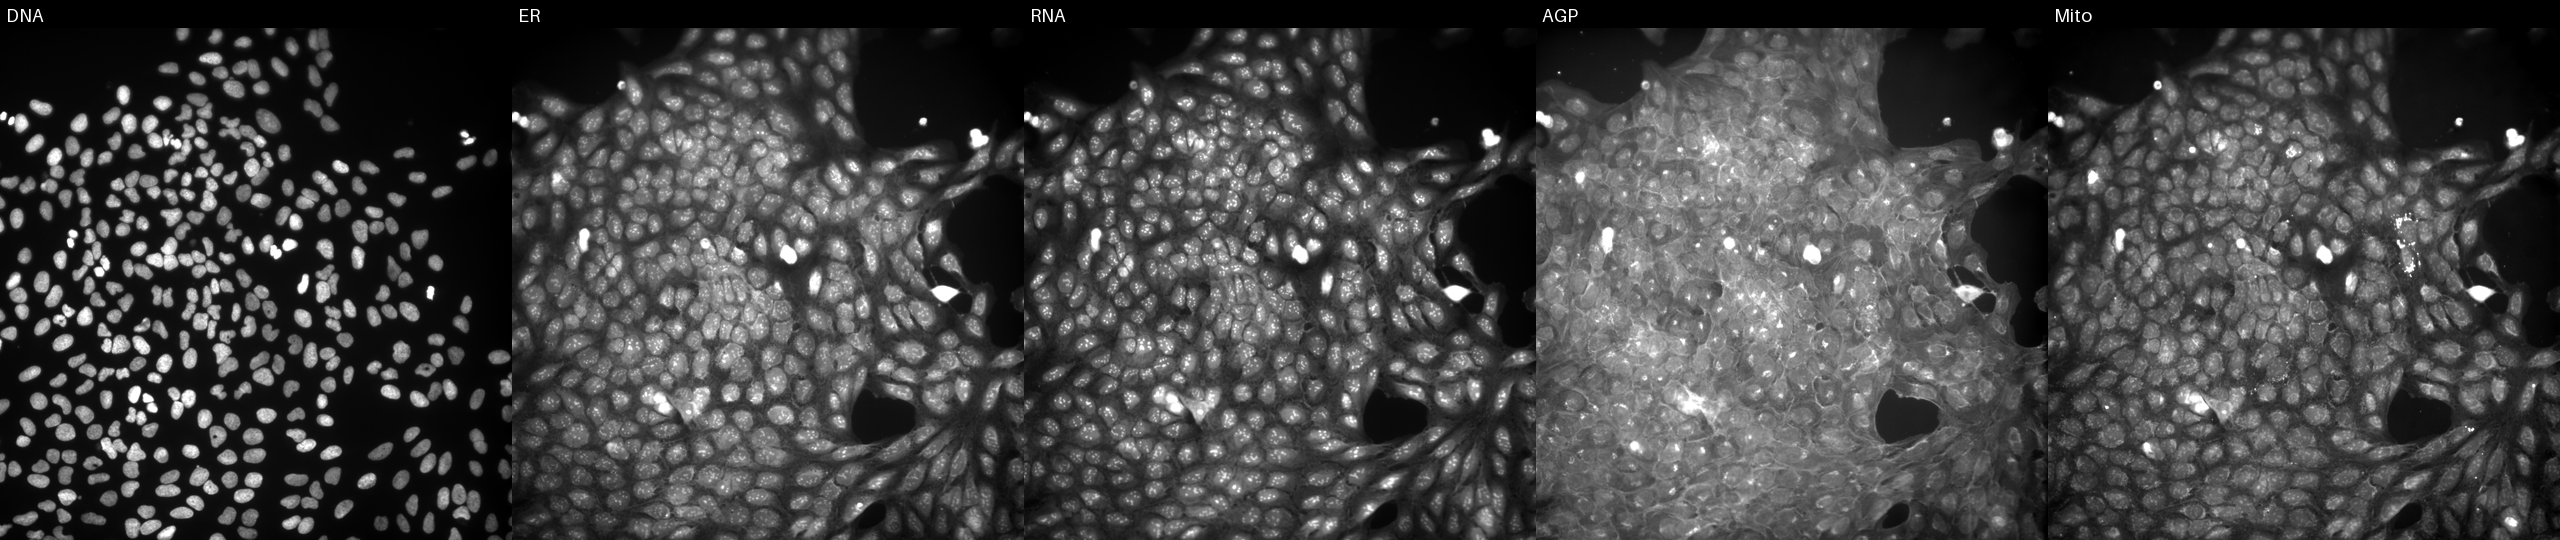
This image strip shows the five Cell Painting channels for a single field of U2OS cells exposed to a small-molecule compound (InChIKey FJQNFRMXOAWFOI-UHFFFAOYSA-N) [SMILES: CCOC(=O)c1ccc(NC(=O)CC2Sc3ccc(C(F)(F)F)cc3NC2=O)cc1] (JUMP id JCP2022_021071). Channels (left→right): DNA, ER, RNA, AGP, and Mito.